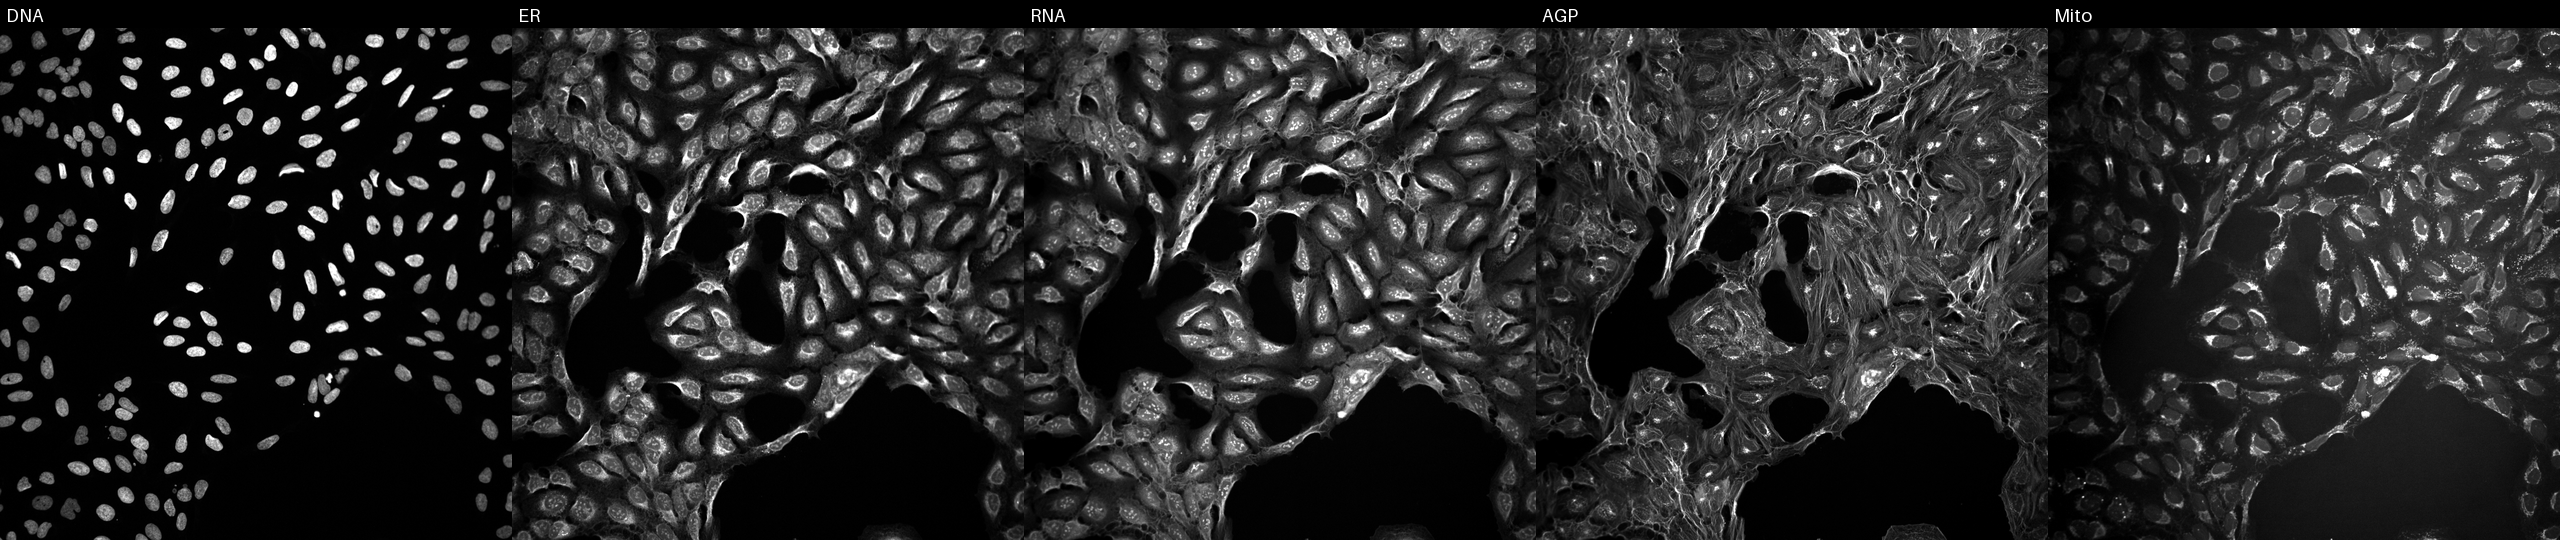
U2OS cells, Cell Painting assay, untreated (empty-well control) (JUMP id JCP2022_999999). From left to right: DNA (nuclei); ER (endoplasmic reticulum); RNA (nucleoli and cytoplasmic RNA); AGP (actin cytoskeleton, Golgi, and plasma membrane); Mito (mitochondria). Each panel is percentile-stretched 16-bit fluorescence.